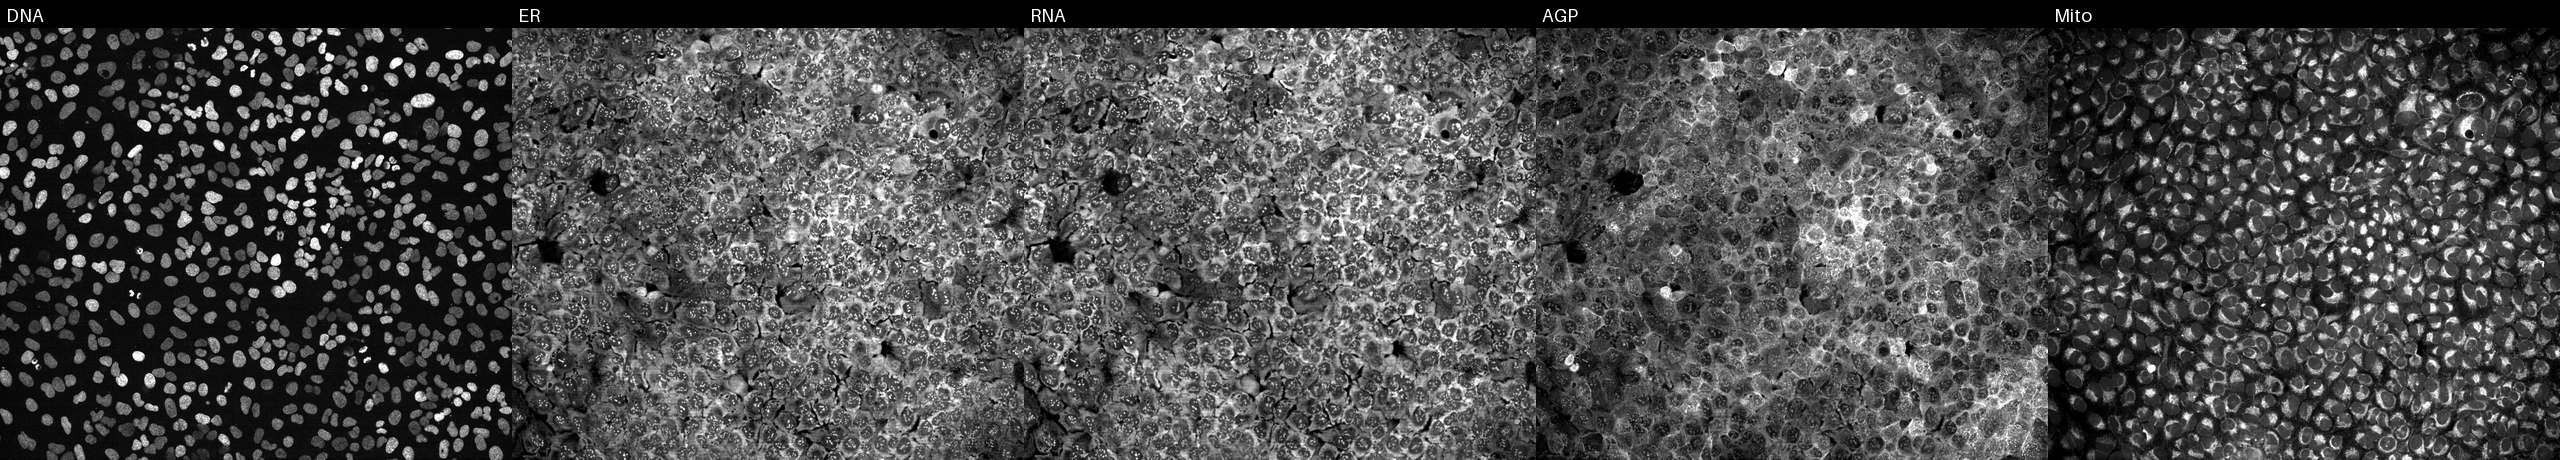
Channels (left→right): DNA, ER, RNA, AGP, and Mito. U2OS osteosarcoma cells with MTR knocked out by CRISPR (JUMP id JCP2022_804329). Cell Painting assay, JUMP-CP dataset.